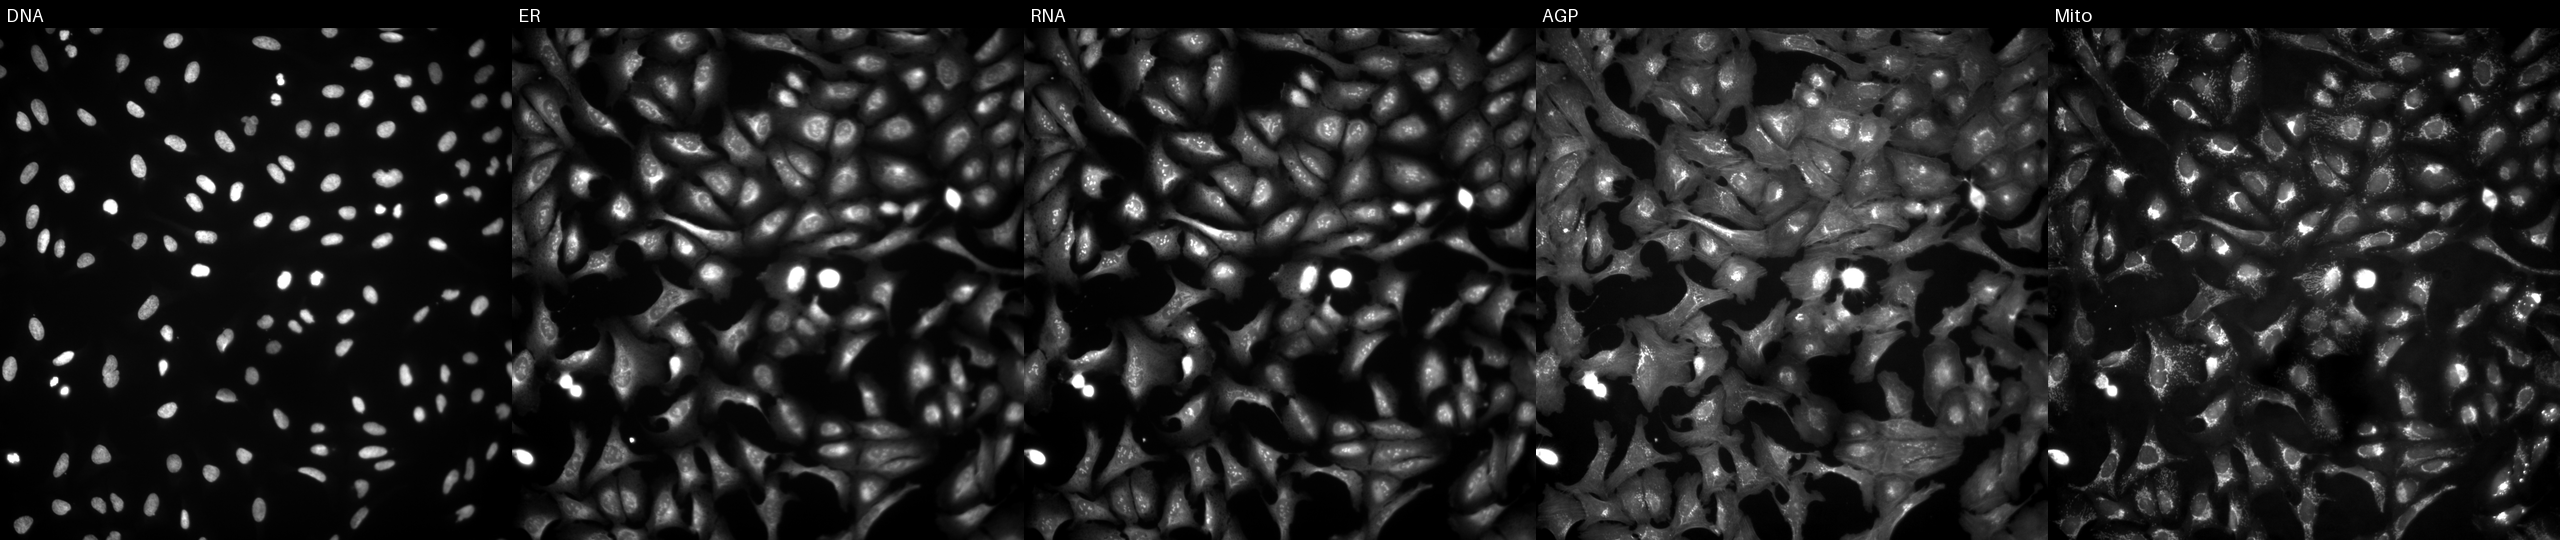
Channels (left→right): DNA, ER, RNA, AGP, and Mito. U2OS osteosarcoma cells overexpressing PLPPR2 via ORF transduction. Cell Painting assay, JUMP-CP dataset.